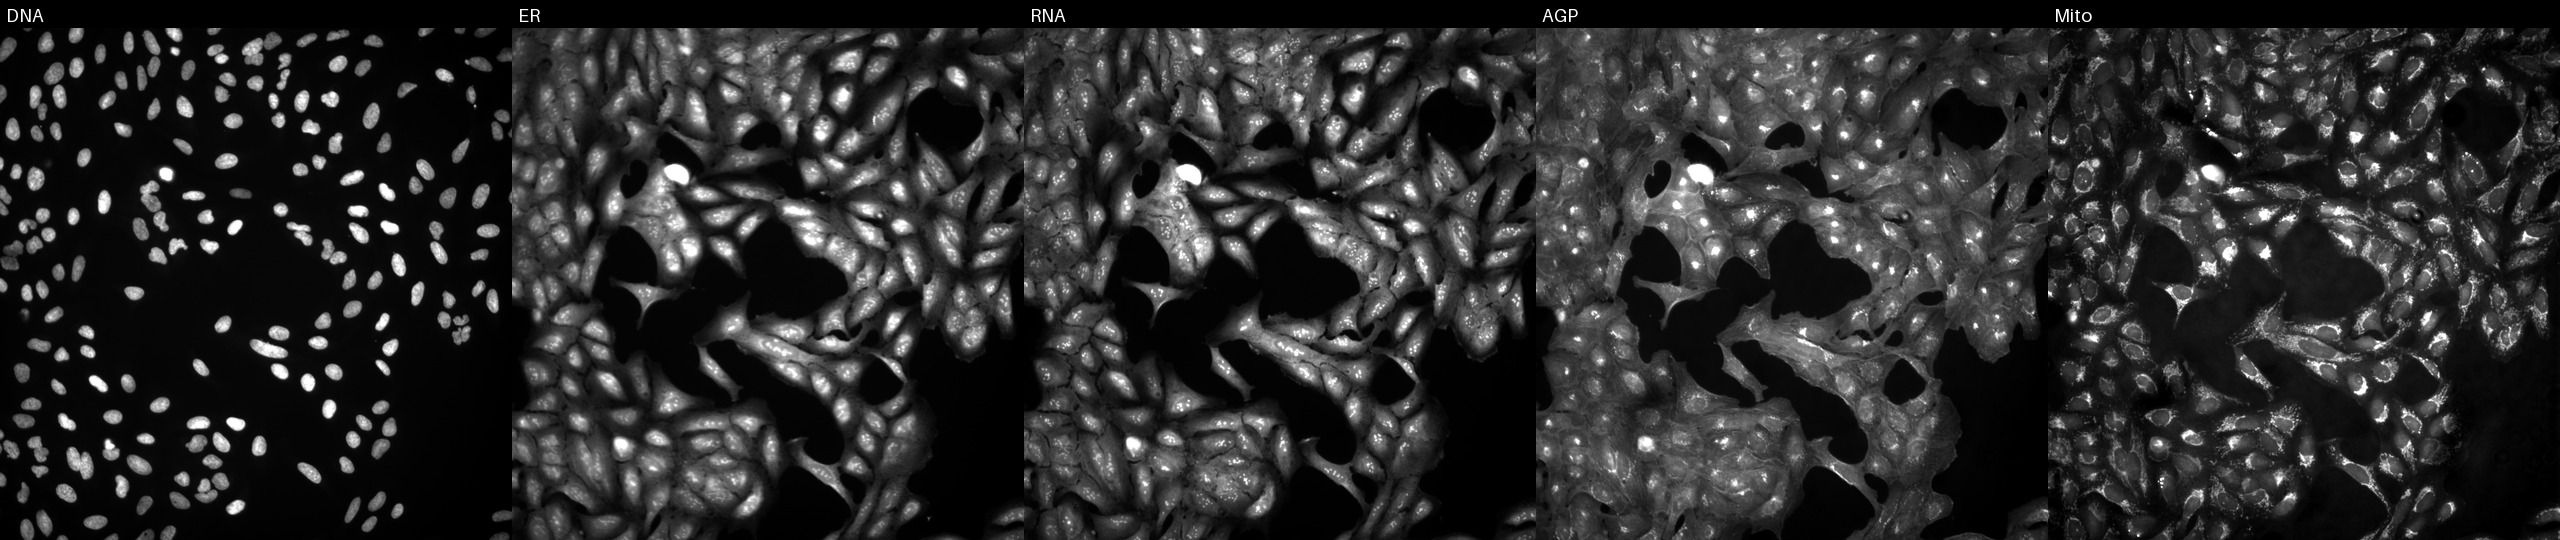
This image strip shows the five Cell Painting channels for a single field of U2OS cells in an empty control well (no perturbation). Channels (left→right): DNA, ER, RNA, AGP, and Mito. Source 4, plate BR00123946, well E03.